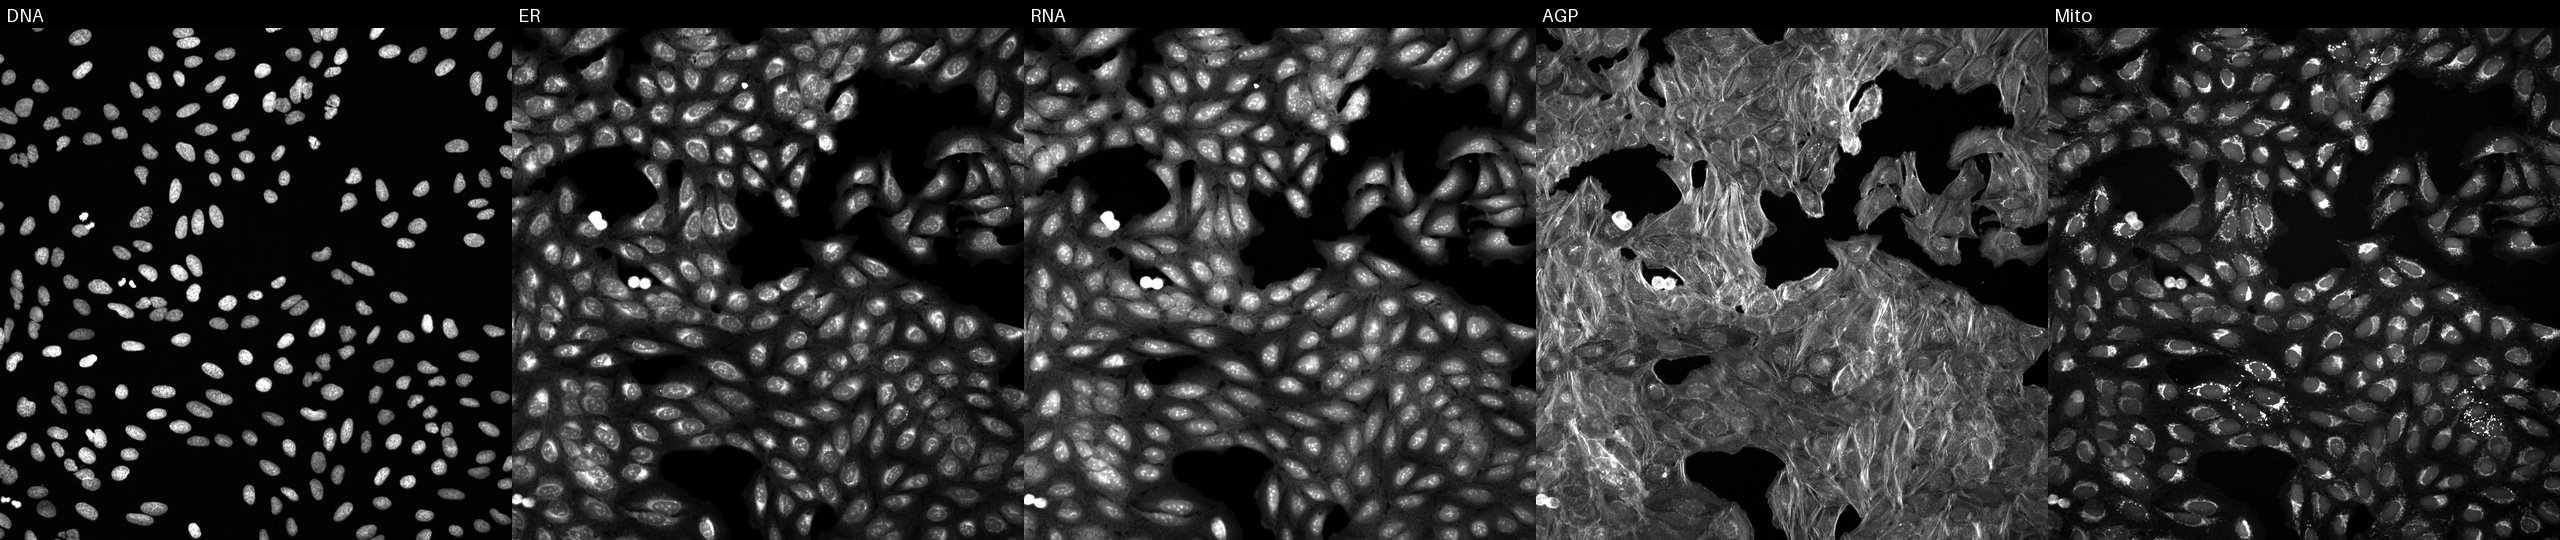
U2OS cells, Cell Painting assay, exposed to a small-molecule compound (InChIKey RFNMMGDMDRSNEJ-UHFFFAOYSA-N). Panels show, left to right, Hoechst 33342, concanavalin A, SYTO 14, phalloidin and WGA, MitoTracker. Each panel is percentile-stretched 16-bit fluorescence.